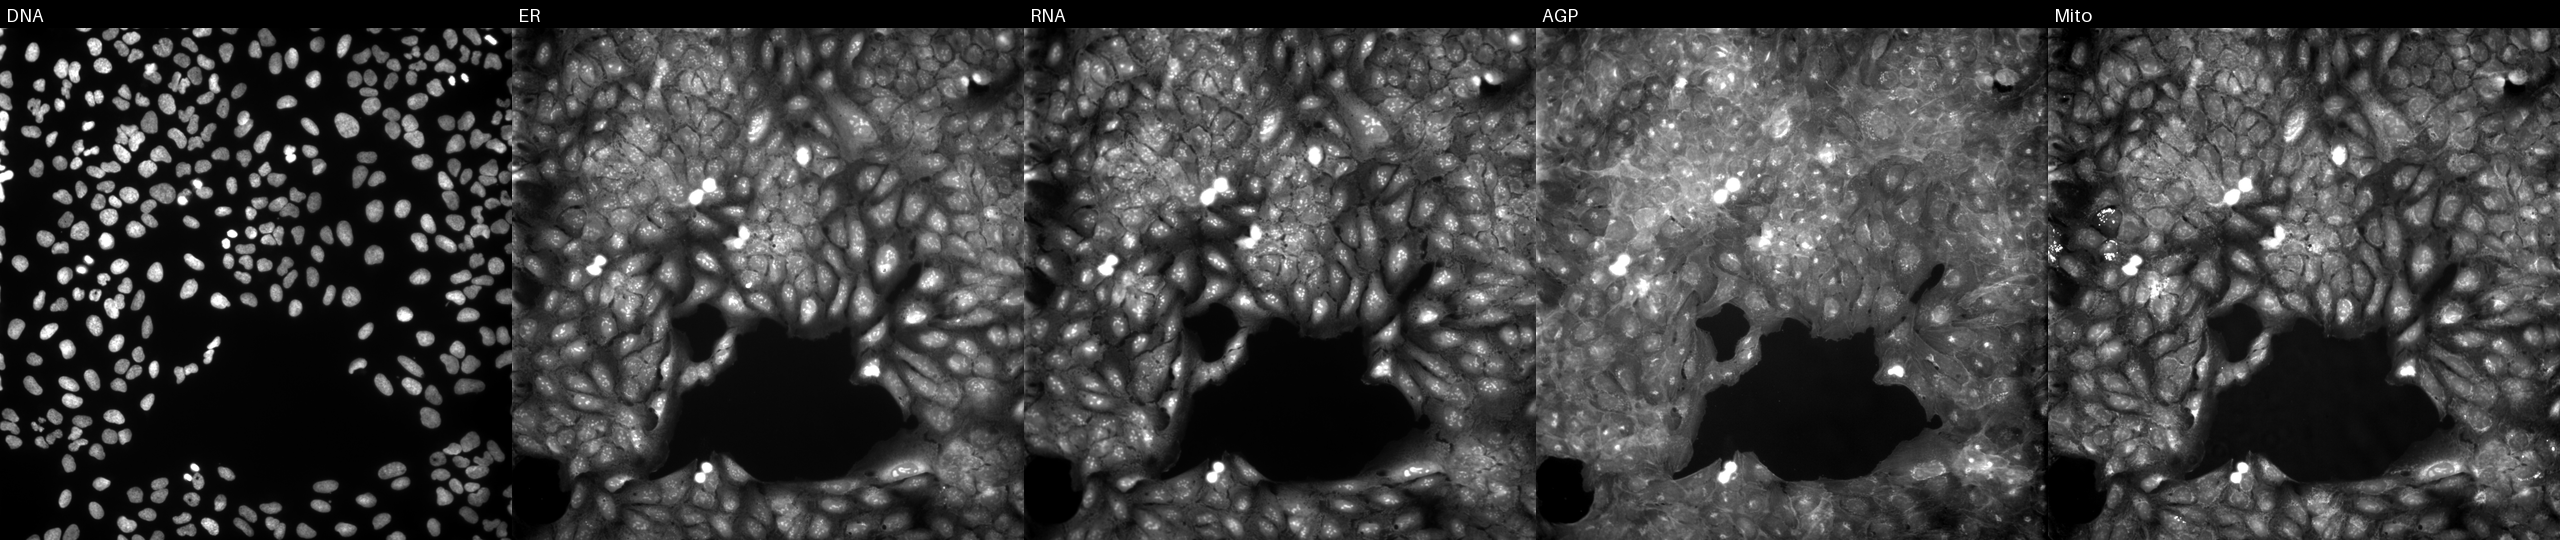
Five-channel Cell Painting image of U2OS cells treated with a small-molecule compound (InChIKey XRWUWTFEHWZZLZ-UHFFFAOYSA-N) (JUMP id JCP2022_105635). Channels (left→right): DNA, ER, RNA, AGP, and Mito.